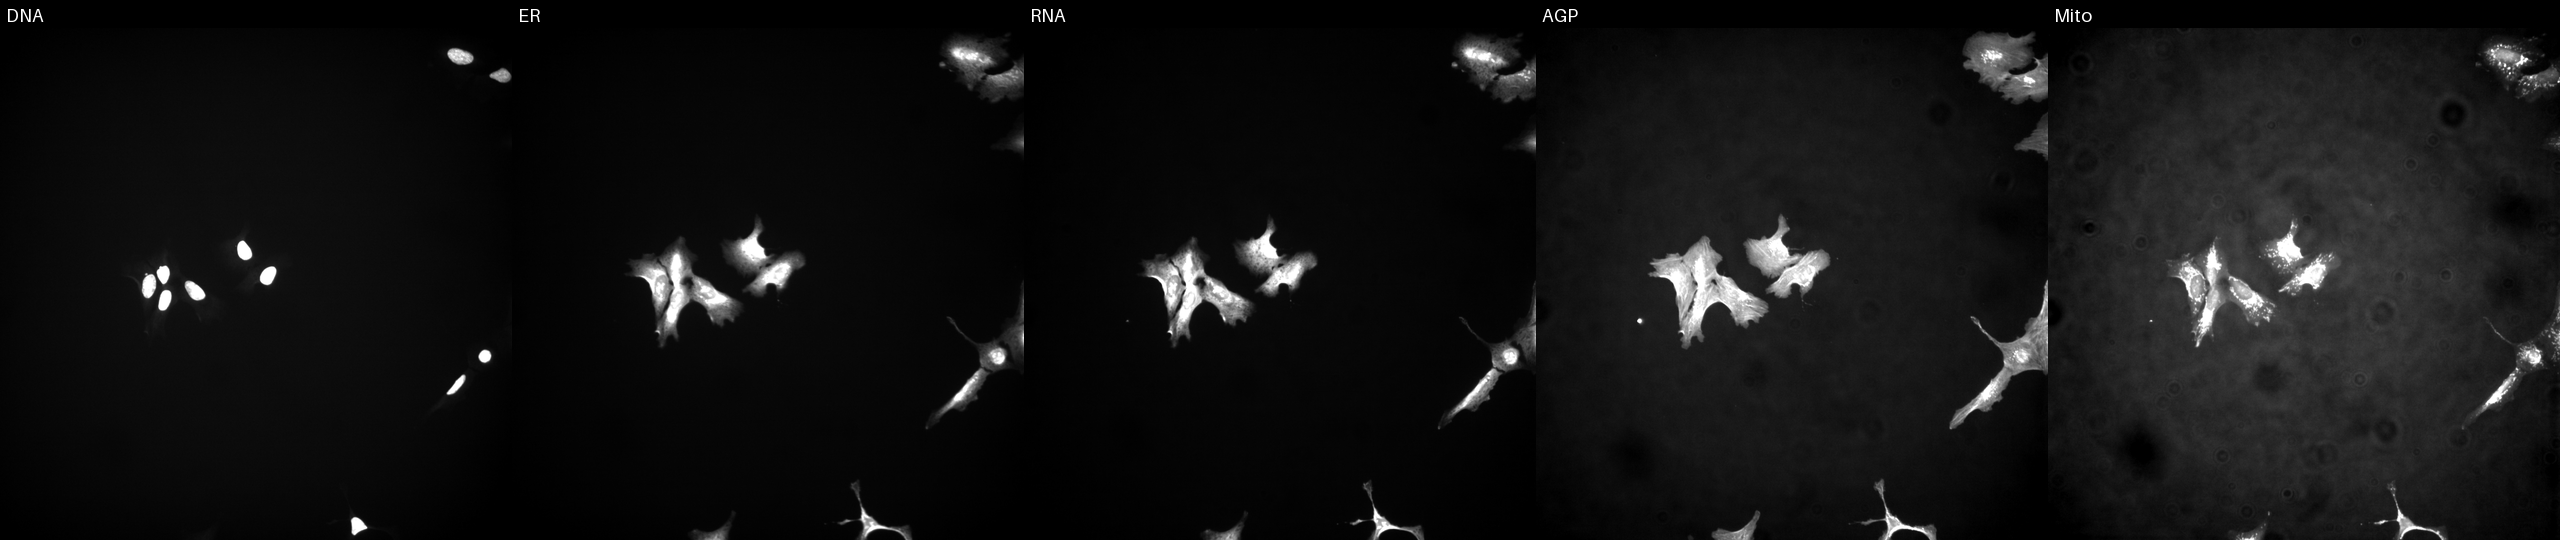
From left to right: DNA (nuclei); ER (endoplasmic reticulum); RNA (nucleoli and cytoplasmic RNA); AGP (actin cytoskeleton, Golgi, and plasma membrane); Mito (mitochondria). U2OS osteosarcoma cells overexpressing RPP25L via ORF transduction. Cell Painting assay, JUMP-CP dataset. Source 4, plate BR00124784, well L12.